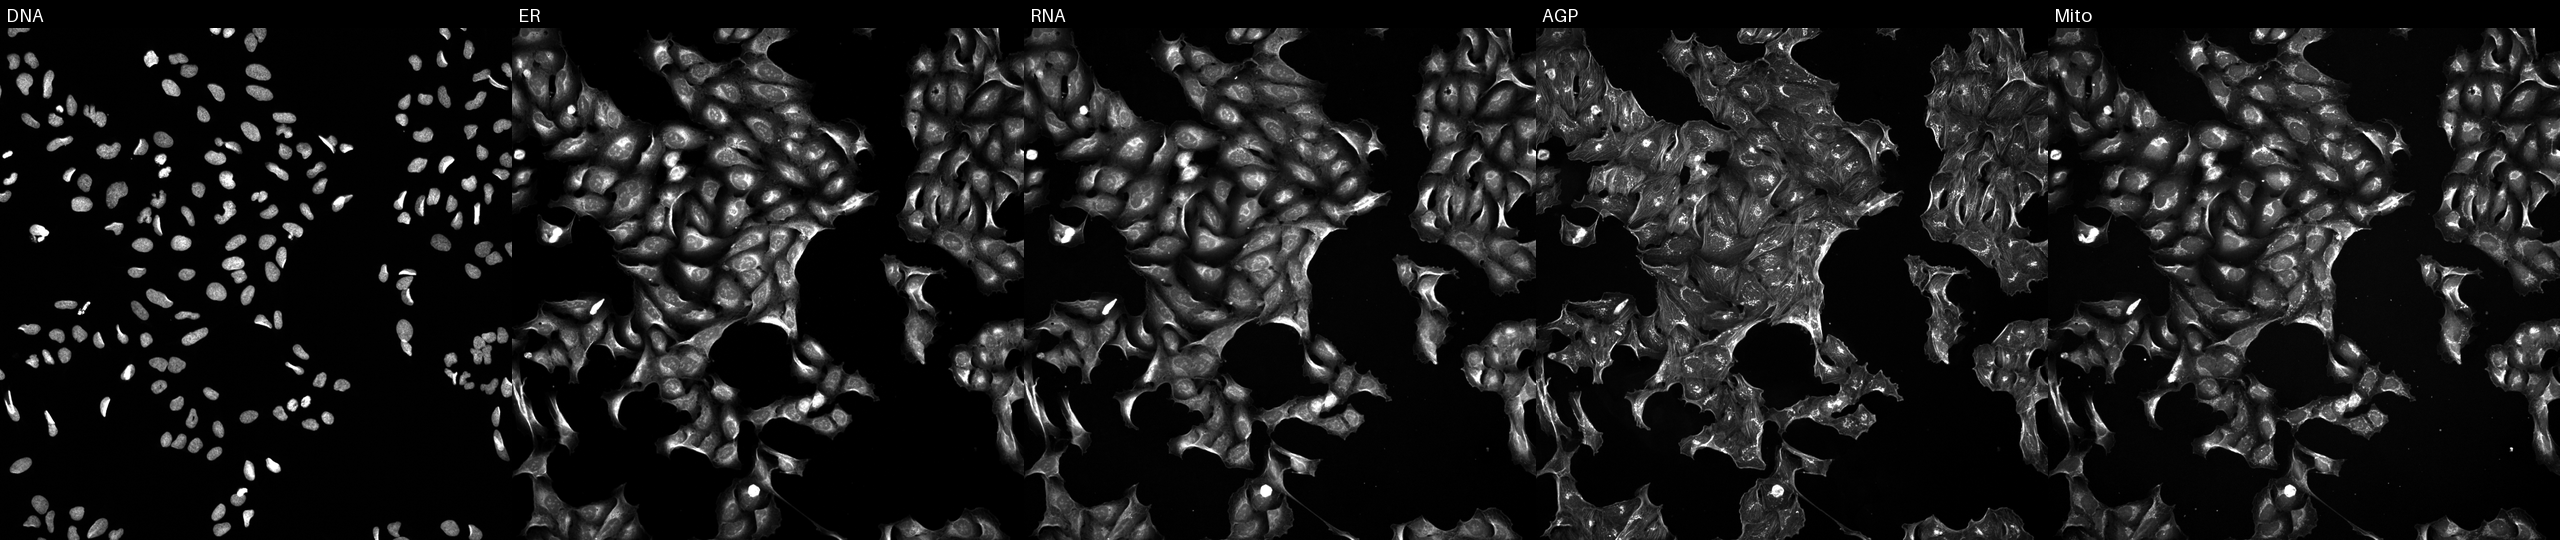
Panels show, left to right, DNA (nuclei); ER (endoplasmic reticulum); RNA (nucleoli and cytoplasmic RNA); AGP (actin cytoskeleton, Golgi, and plasma membrane); Mito (mitochondria). U2OS osteosarcoma cells exposed to the positive-control compound NVS-PAK1-1. Cell Painting assay, JUMP-CP dataset.